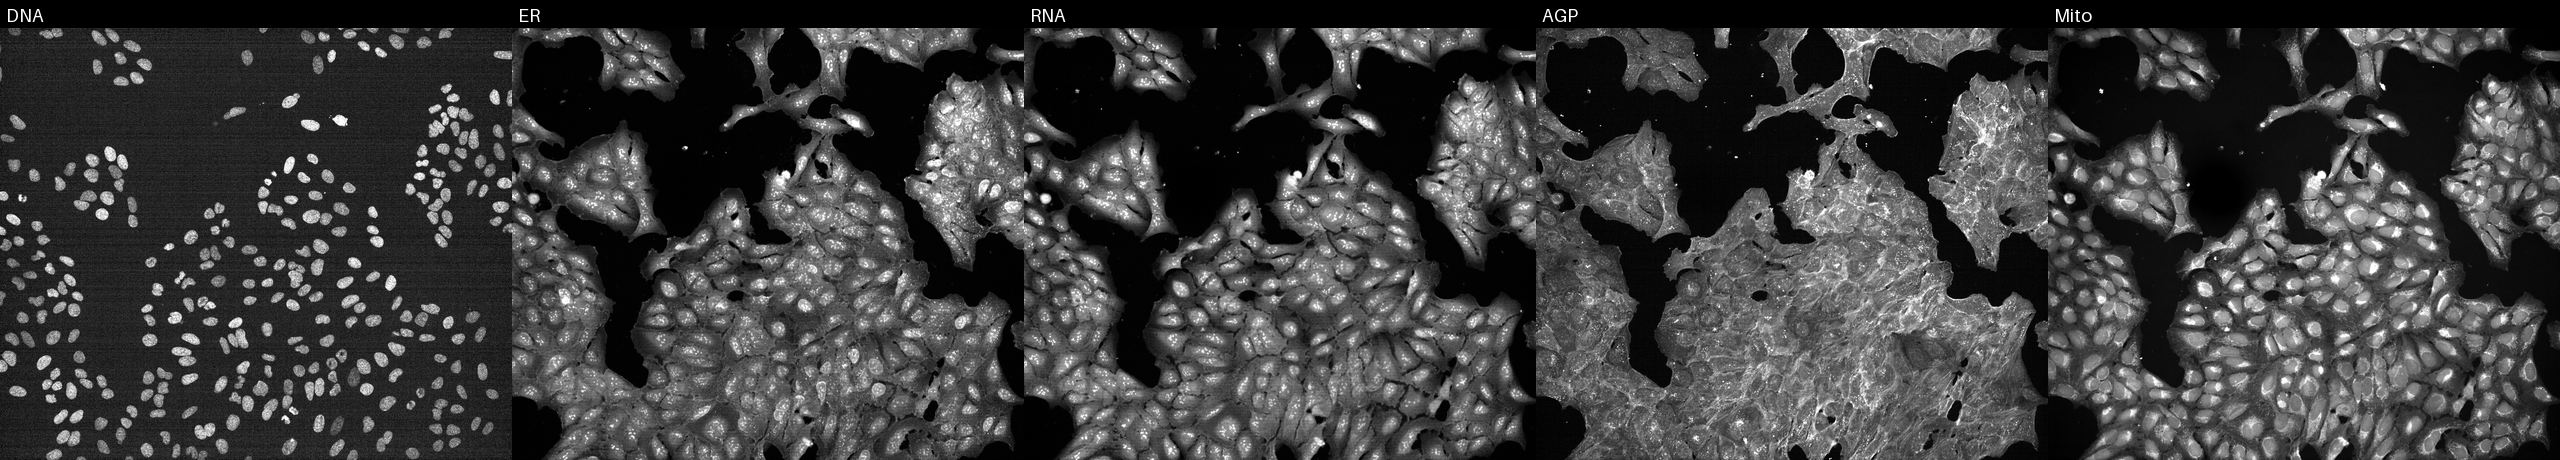
High-content fluorescence microscopy (Cell Painting). Cell line: U2OS. Perturbation: treated with DMSO vehicle only (negative control) (JUMP id JCP2022_033924). The five panels, left to right, show DNA, ER, RNA, AGP, and Mito.